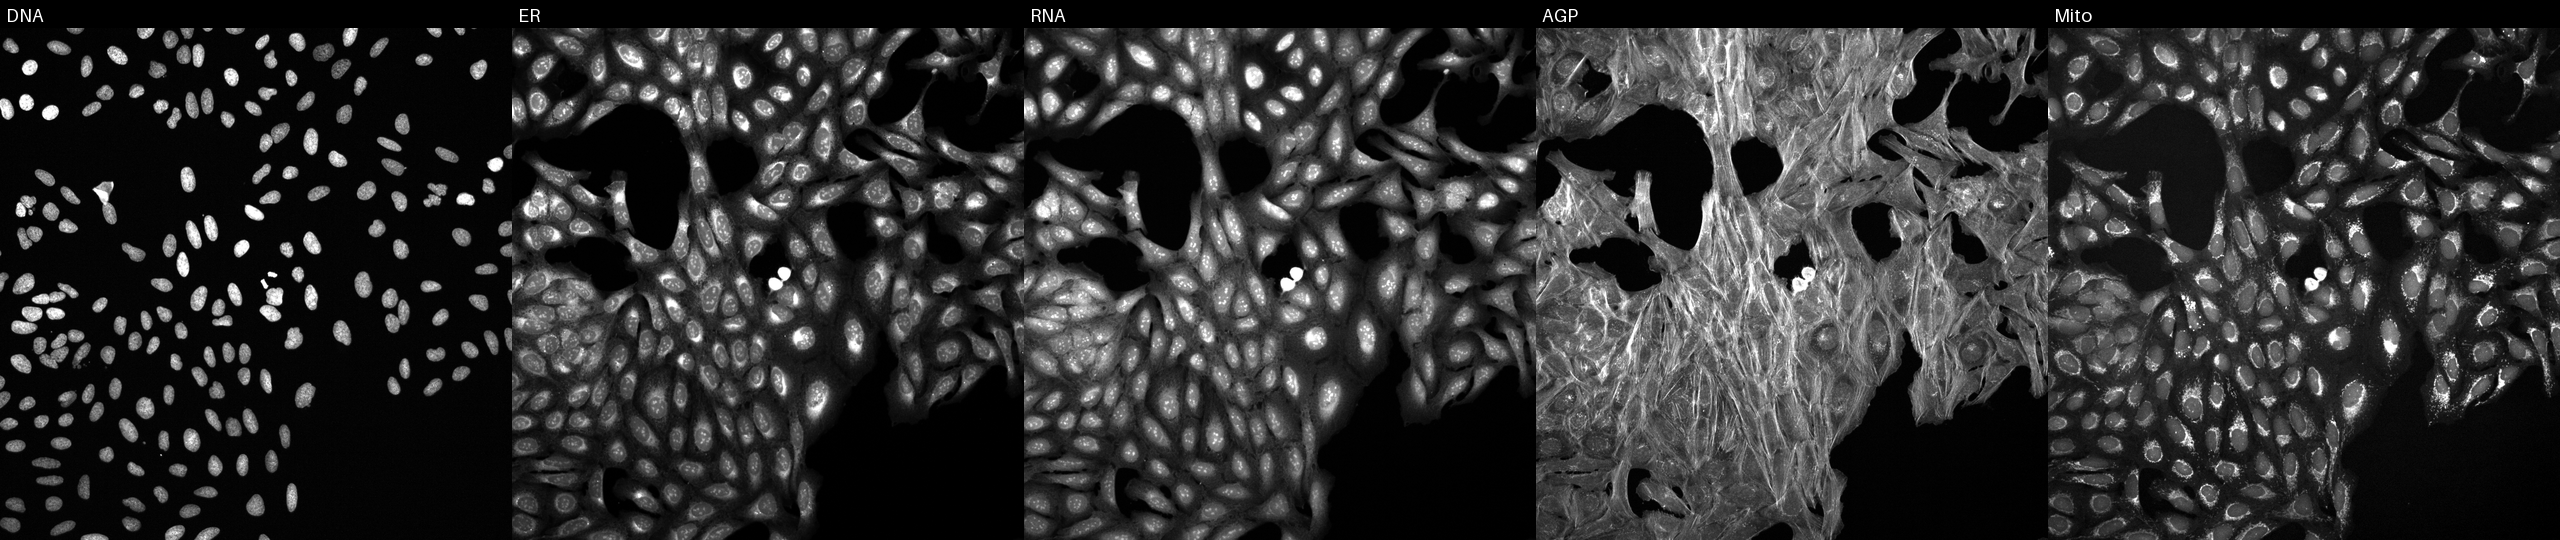
U2OS cells, Cell Painting assay, perturbed with a small-molecule compound (JUMP id JCP2022_078581). Panels show, left to right, DNA (nuclei); ER (endoplasmic reticulum); RNA (nucleoli and cytoplasmic RNA); AGP (actin cytoskeleton, Golgi, and plasma membrane); Mito (mitochondria). Each panel is percentile-stretched 16-bit fluorescence.